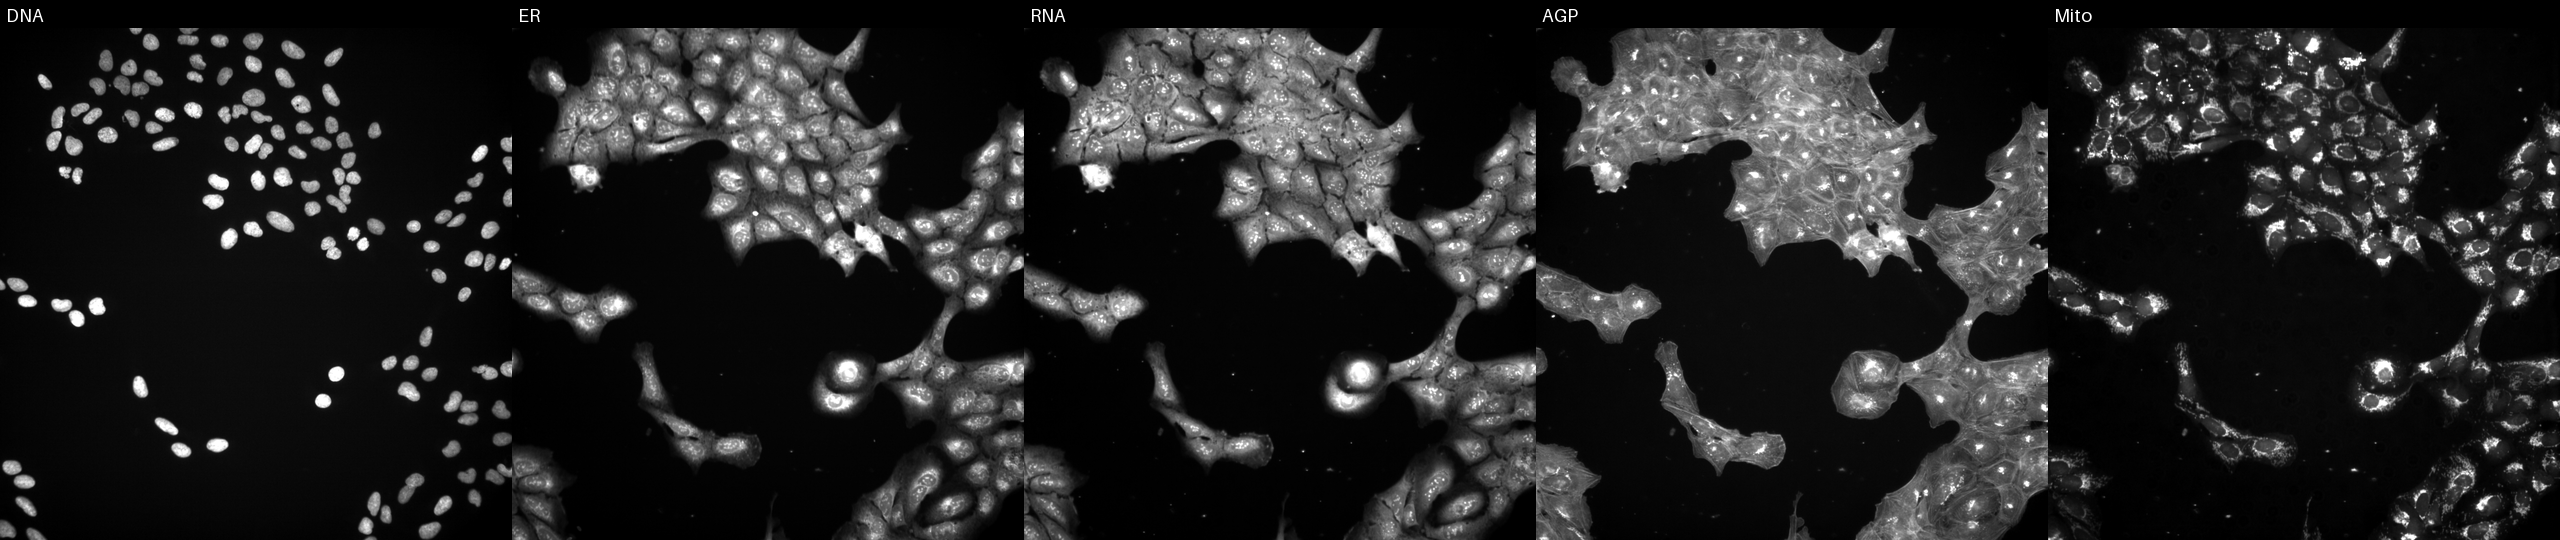
U2OS cells, Cell Painting assay, treated with a small-molecule compound (InChIKey IUIUHCNPRSUVRF-UHFFFAOYSA-N). Panels show, left to right, DNA, ER, RNA, AGP, and Mito. Each panel is percentile-stretched 16-bit fluorescence.